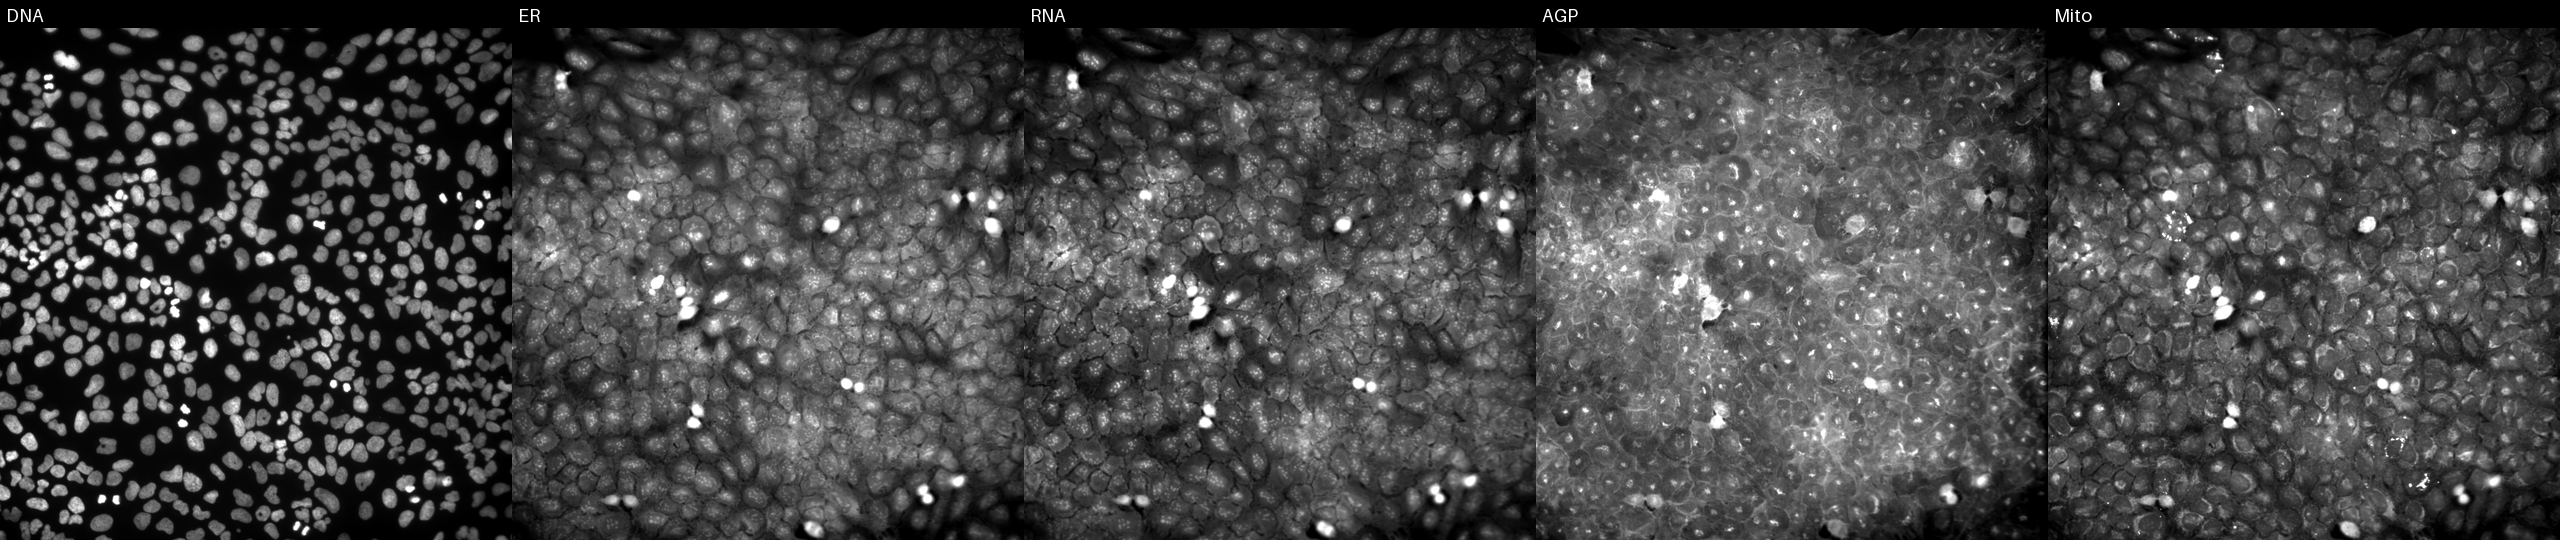
High-content fluorescence microscopy (Cell Painting). Cell line: U2OS. Perturbation: treated with a small-molecule compound (InChIKey JIZZMPKMGFYVDE-UHFFFAOYSA-N). Panels show, left to right, Hoechst 33342, concanavalin A, SYTO 14, phalloidin and WGA, MitoTracker. Source 9, plate GR00003381, well Y36.